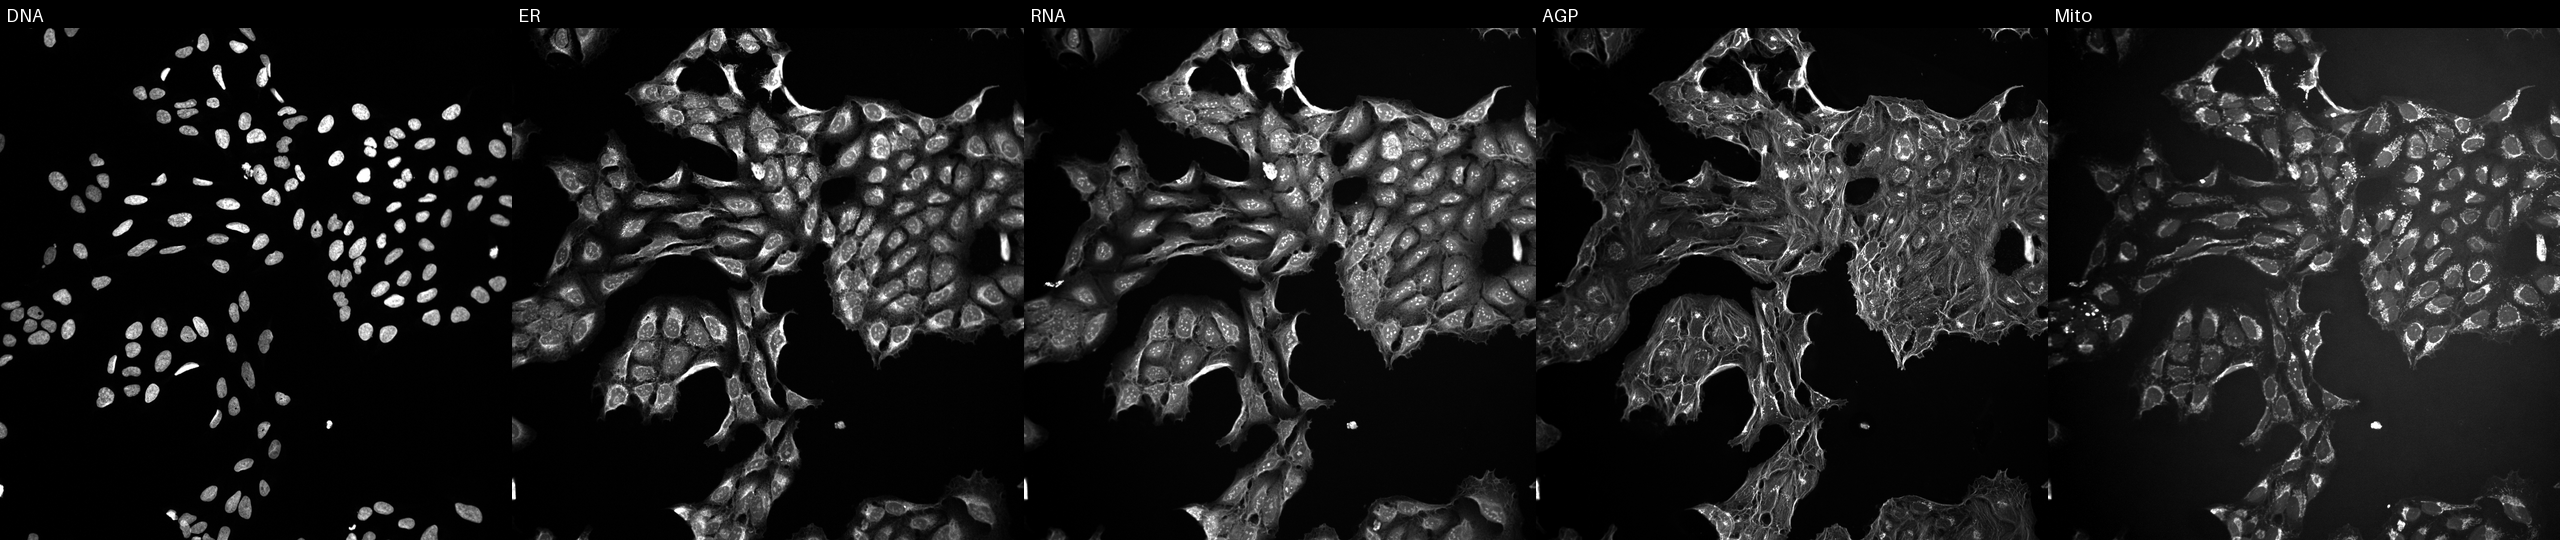
U2OS cells, Cell Painting assay, exposed to a small-molecule compound (JUMP id JCP2022_019288). The five panels, left to right, show DNA (nuclei); ER (endoplasmic reticulum); RNA (nucleoli and cytoplasmic RNA); AGP (actin cytoskeleton, Golgi, and plasma membrane); Mito (mitochondria). Each panel is percentile-stretched 16-bit fluorescence.